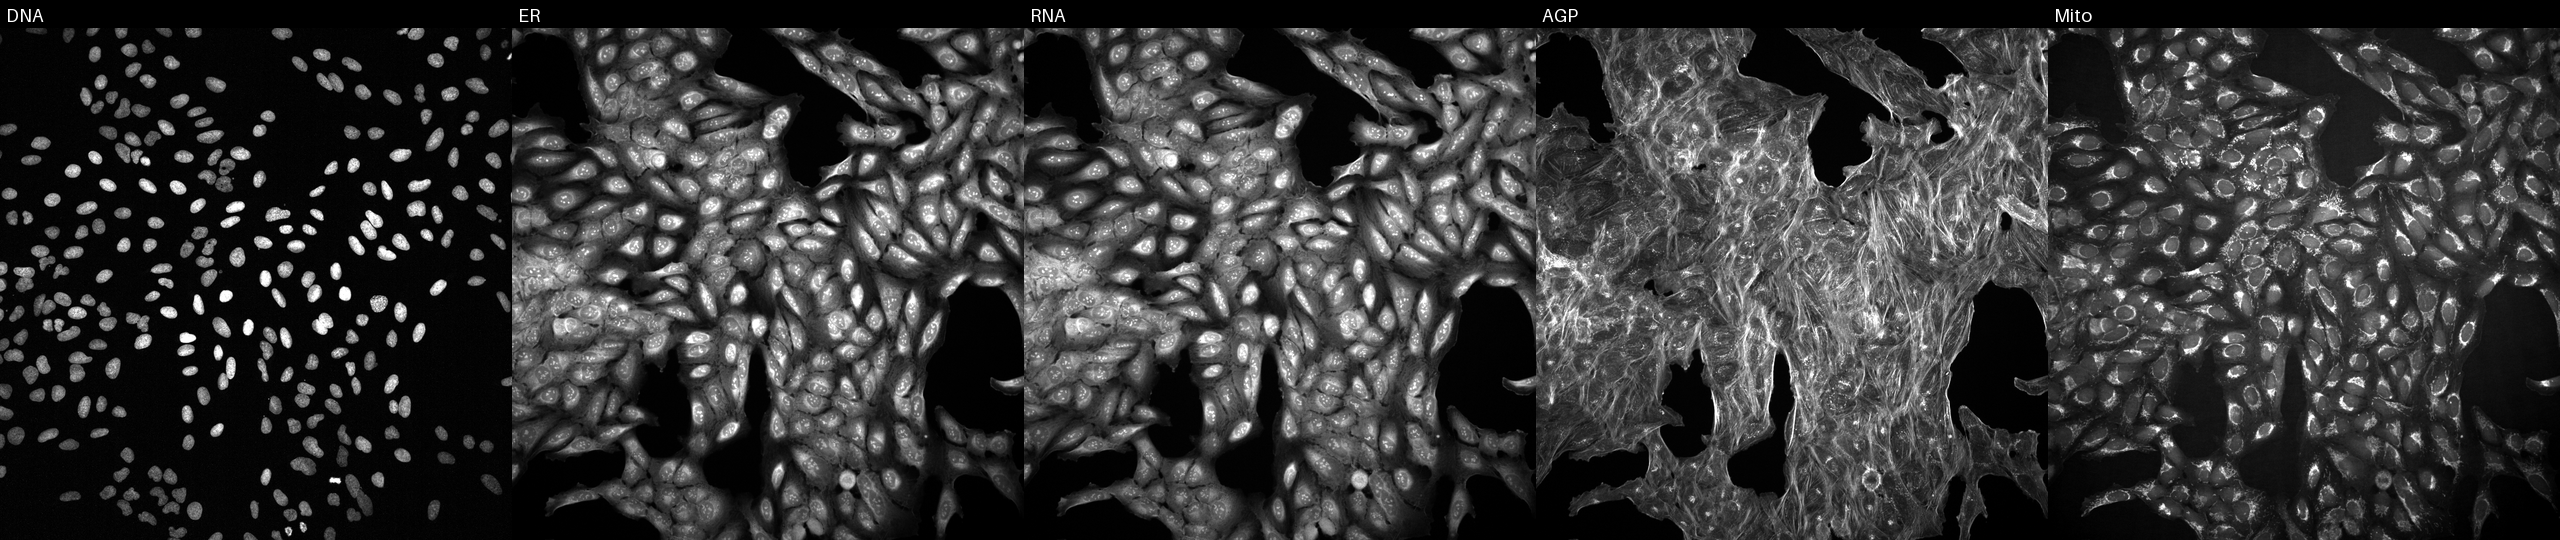
U2OS cells, Cell Painting assay, treated with DMSO vehicle only (negative control) (JUMP id JCP2022_033924). The five panels, left to right, show DNA (nuclei); ER (endoplasmic reticulum); RNA (nucleoli and cytoplasmic RNA); AGP (actin cytoskeleton, Golgi, and plasma membrane); Mito (mitochondria). Each panel is percentile-stretched 16-bit fluorescence.